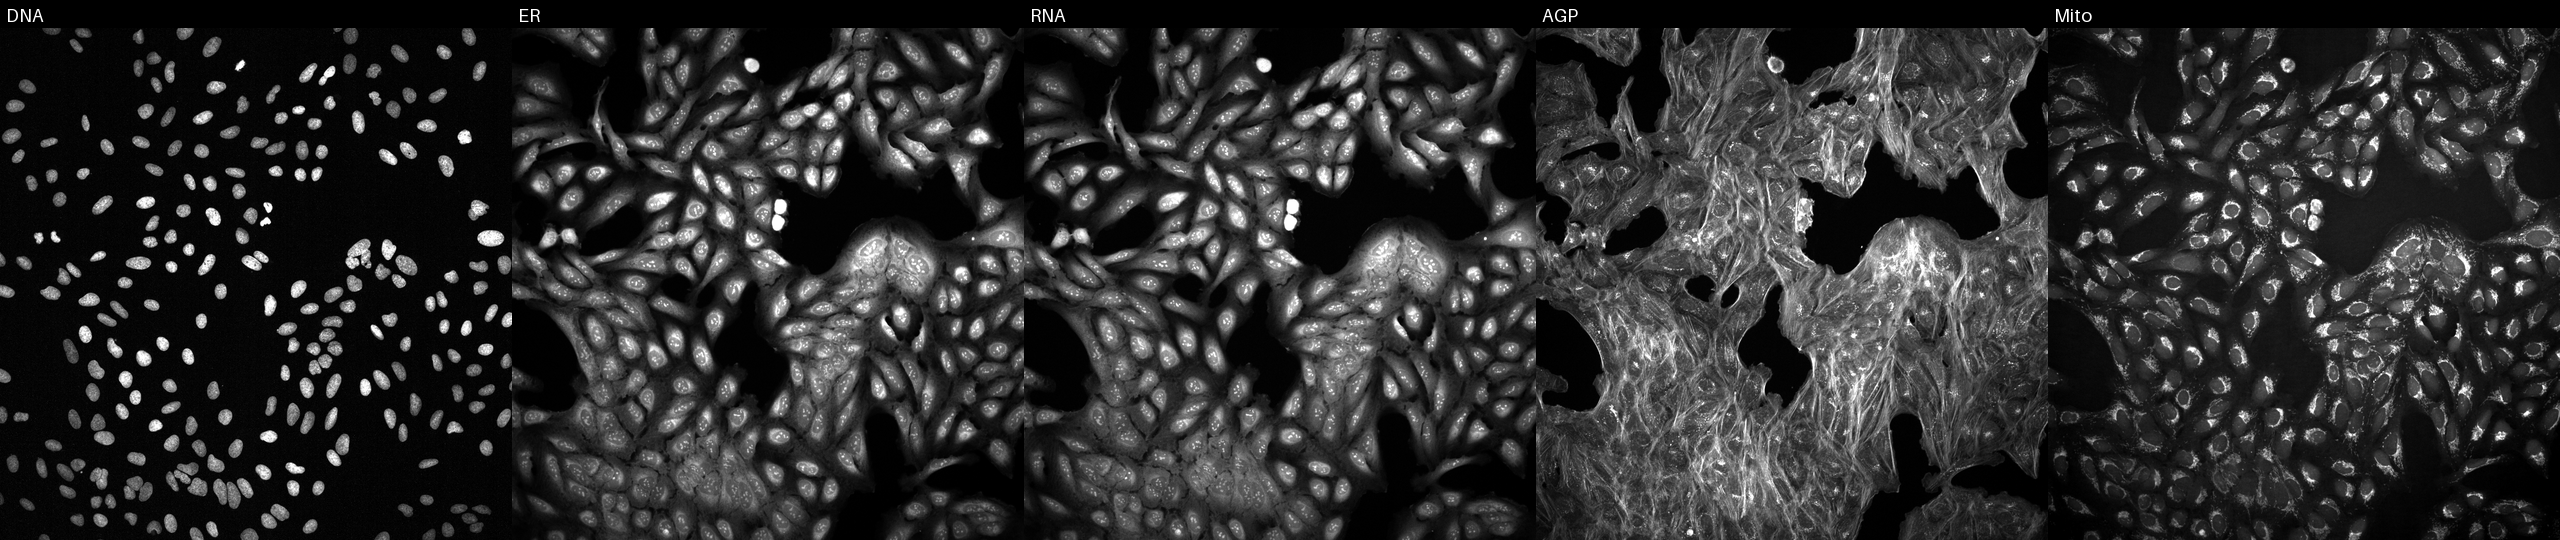
High-content fluorescence microscopy (Cell Painting). Cell line: U2OS. Perturbation: exposed to a small-molecule compound (InChIKey PMXMIIMHBWHSKN-UHFFFAOYSA-N). The five panels, left to right, show Hoechst 33342, concanavalin A, SYTO 14, phalloidin and WGA, MitoTracker. Source 2, plate 1053600674, well F04.